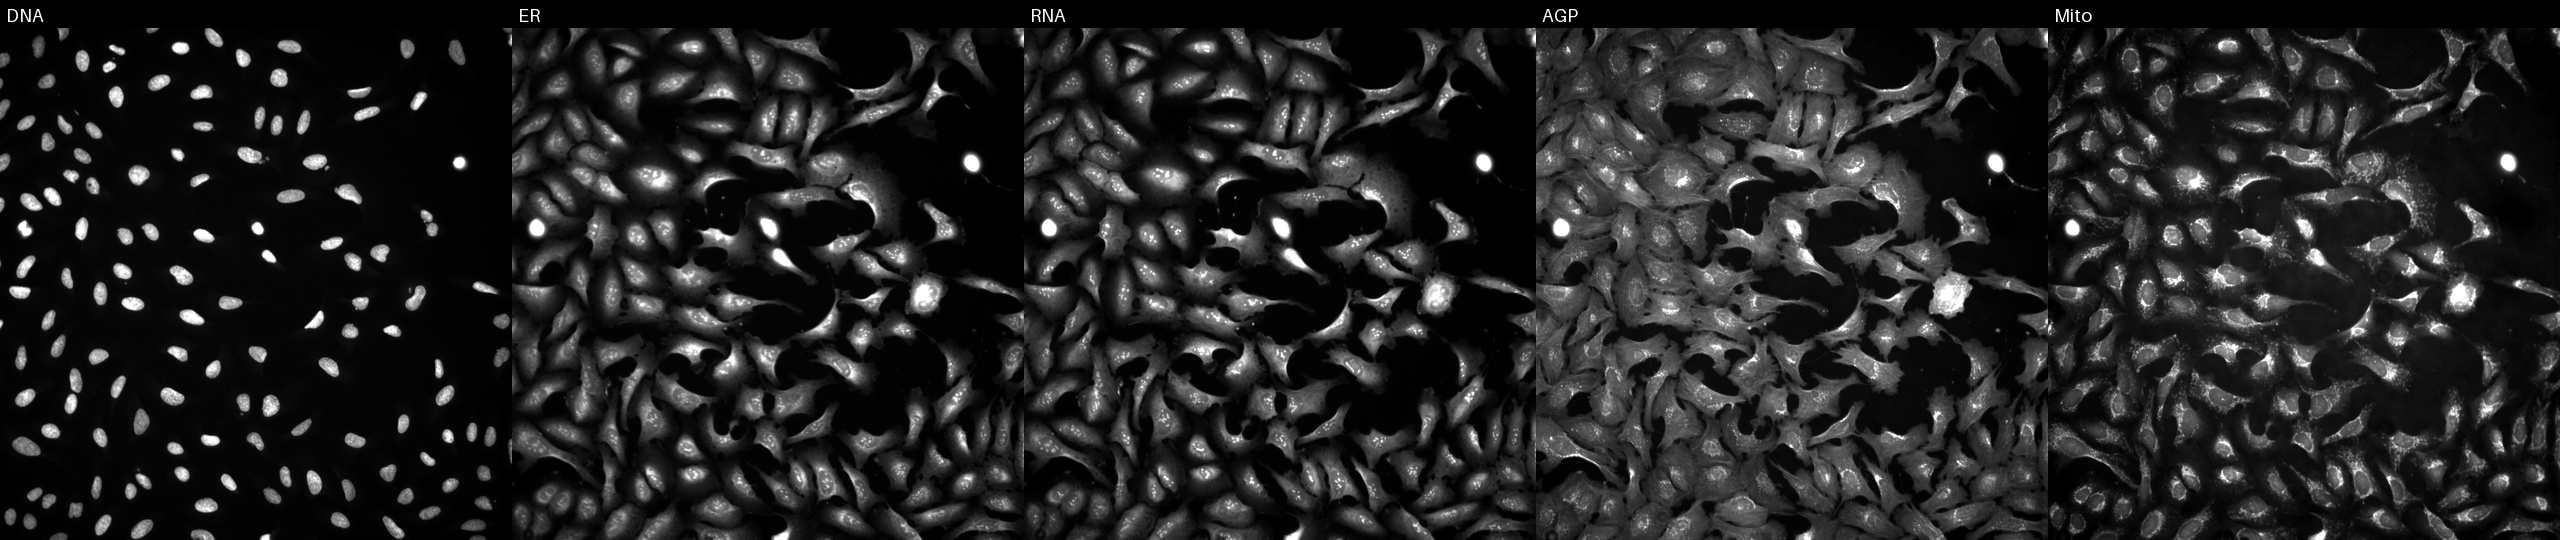
The five panels, left to right, show DNA (nuclei); ER (endoplasmic reticulum); RNA (nucleoli and cytoplasmic RNA); AGP (actin cytoskeleton, Golgi, and plasma membrane); Mito (mitochondria). U2OS osteosarcoma cells transduced with an ORF construct for CSNK1G1 (JUMP id JCP2022_903189). Cell Painting assay, JUMP-CP dataset.